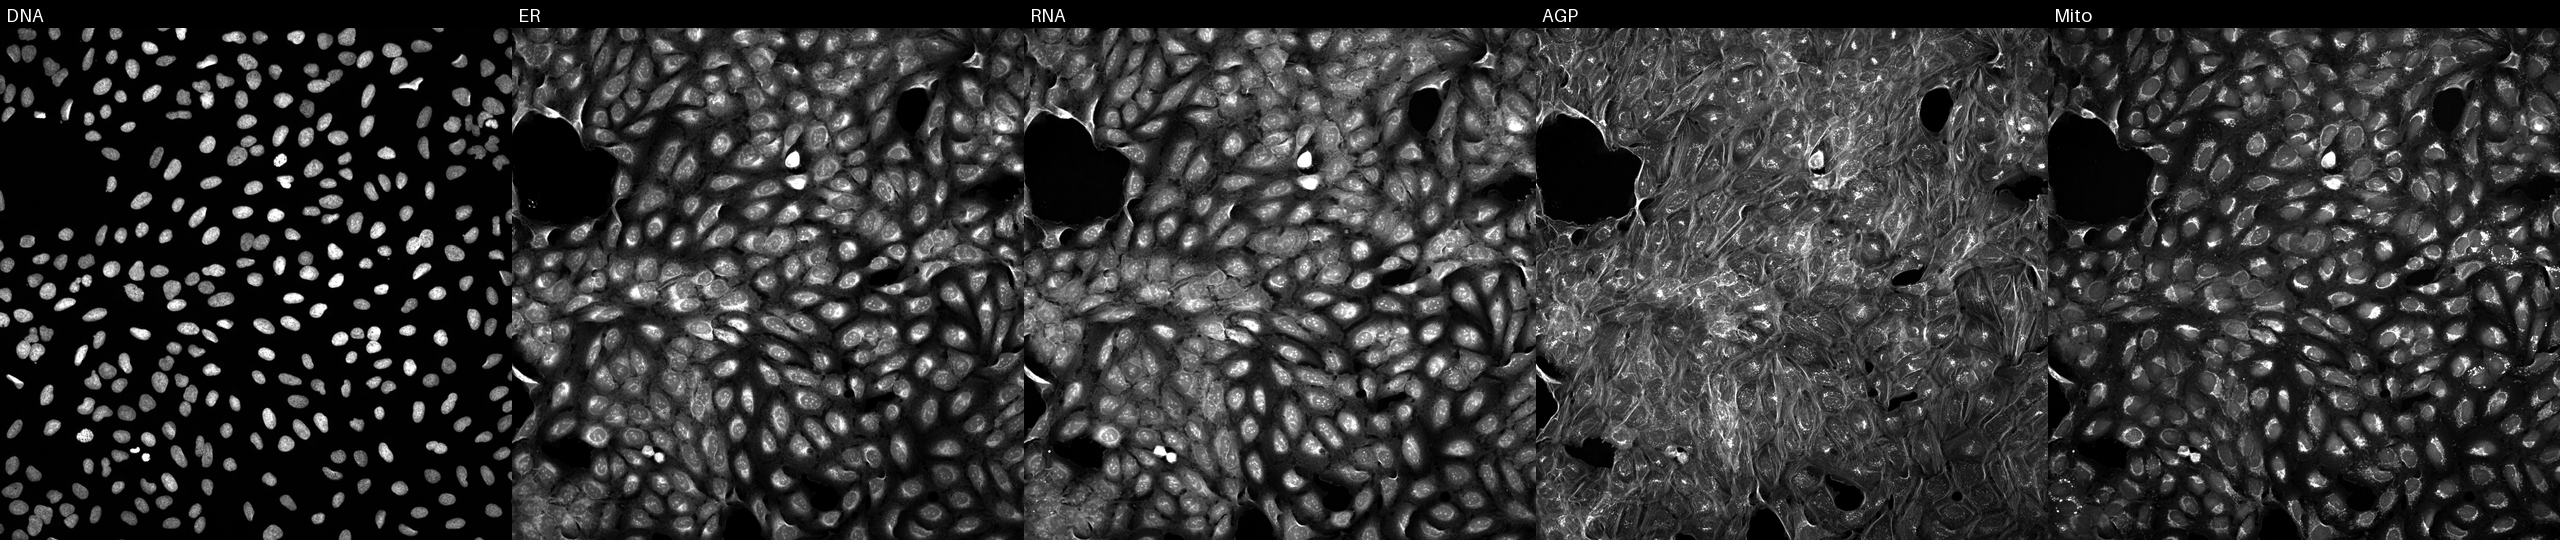
This image strip shows the five Cell Painting channels for a single field of U2OS cells treated with a small-molecule compound (InChIKey NMUSYJAQQFHJEW-UHFFFAOYSA-N). Channels (left→right): DNA, ER, RNA, AGP, and Mito. Source 5, plate ACPJUM051, well H20.